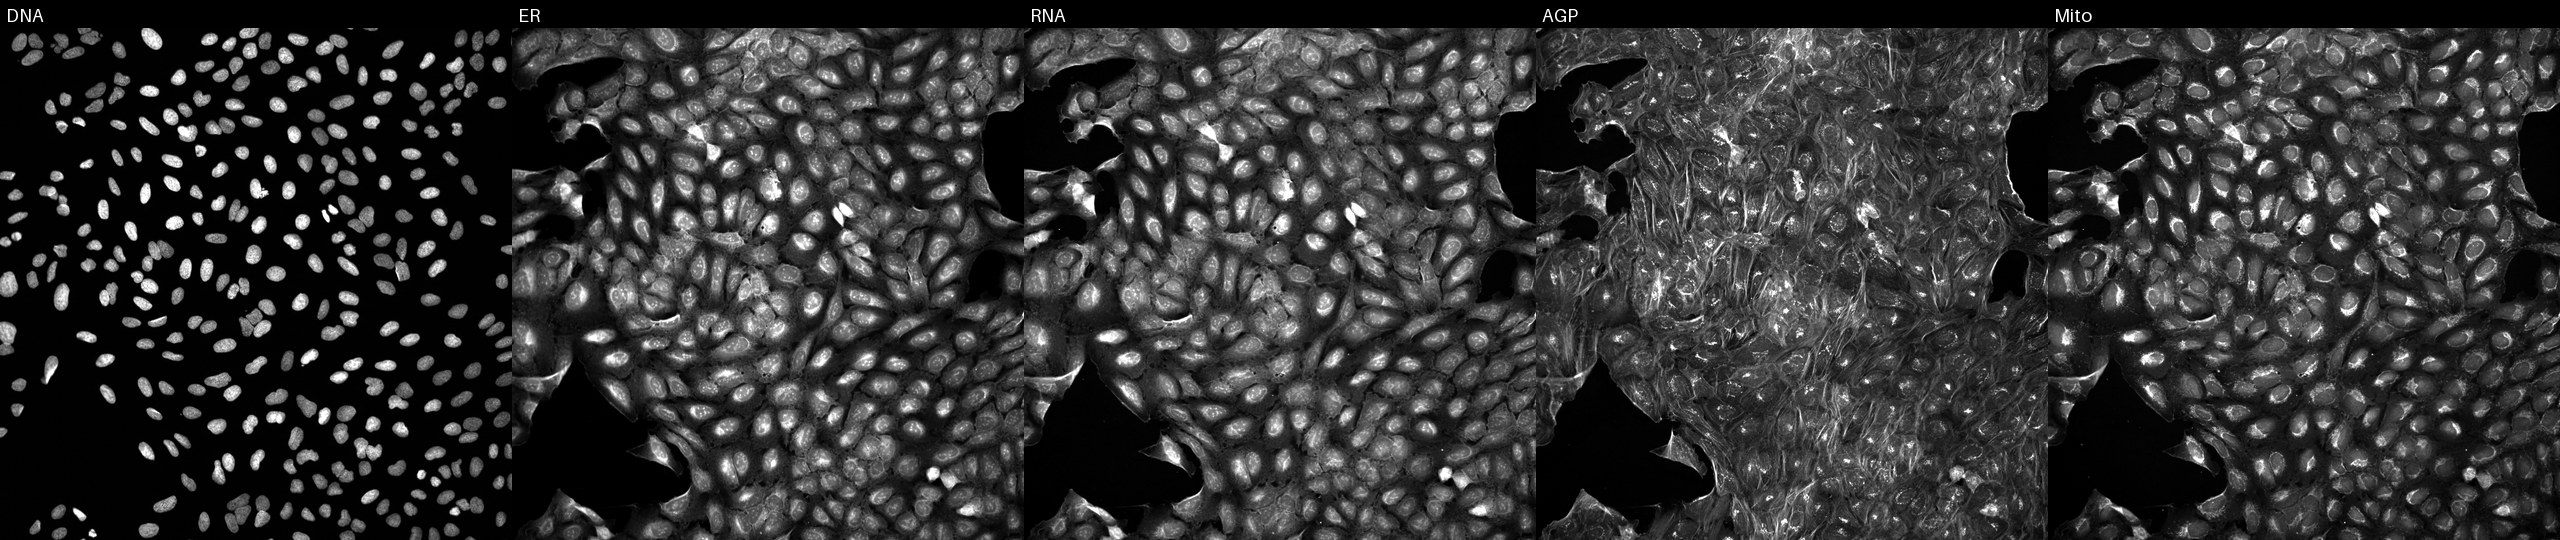
JUMP Cell Painting — COMPOUND plate. U2OS cells treated with DMSO vehicle only (negative control). Panels show, left to right, Hoechst 33342, concanavalin A, SYTO 14, phalloidin and WGA, MitoTracker.